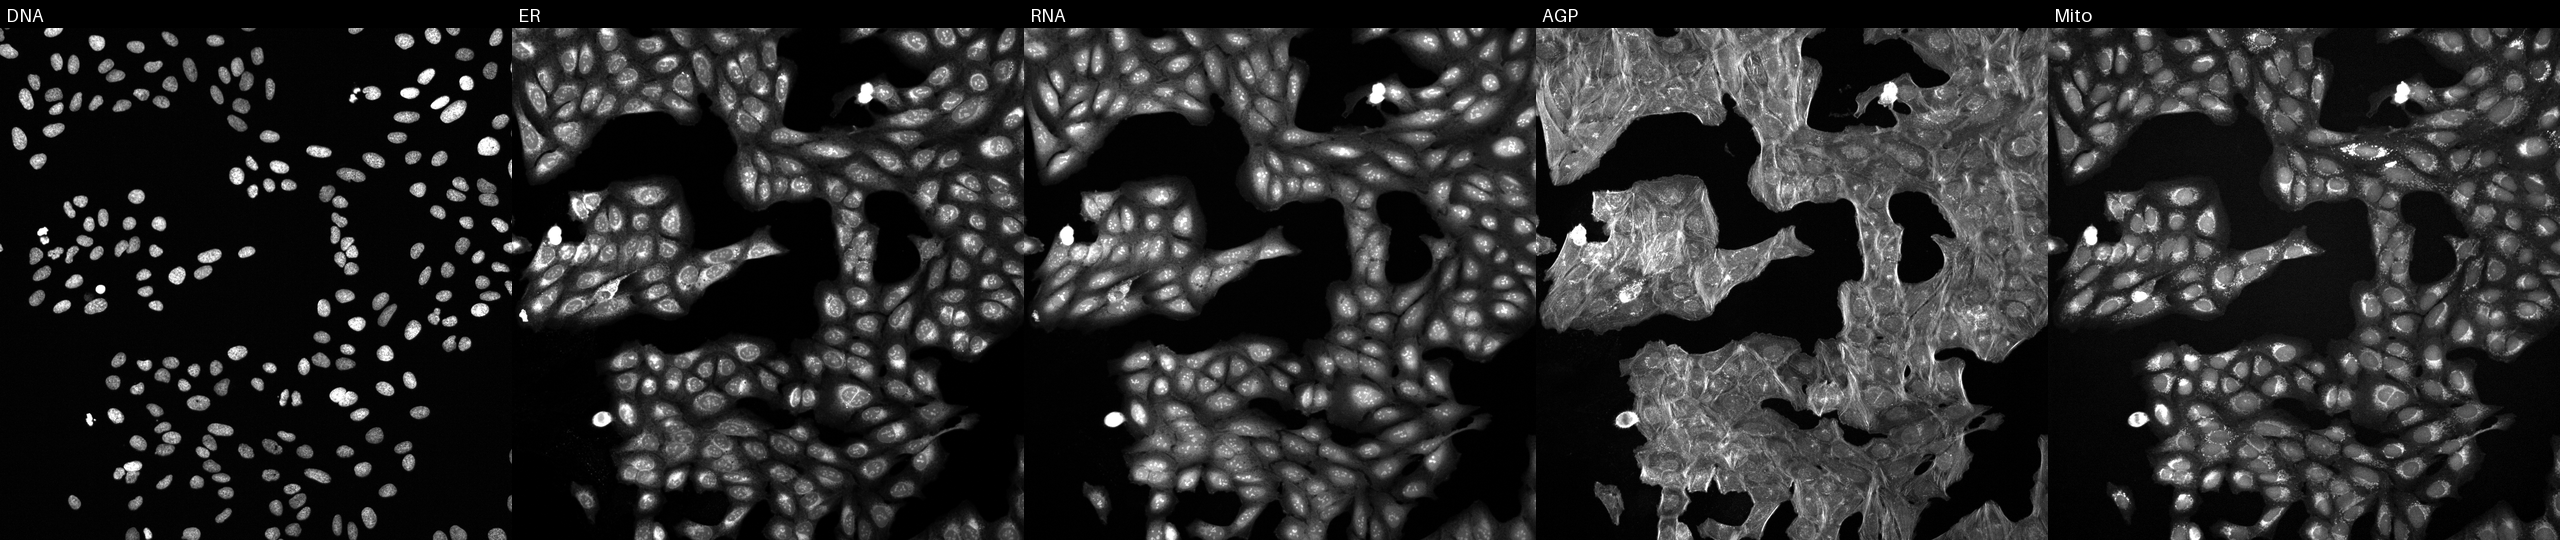
This image strip shows the five Cell Painting channels for a single field of U2OS cells treated with a small-molecule compound [SMILES: Cc1ccc(NC(=O)Nc2cc(C(F)(F)F)ccc2F)cc1Nc1ccc2c(c1)=NC(=O)C=2Cc1ccc[nH]1]. Panels show, left to right, DNA, ER, RNA, AGP, and Mito.